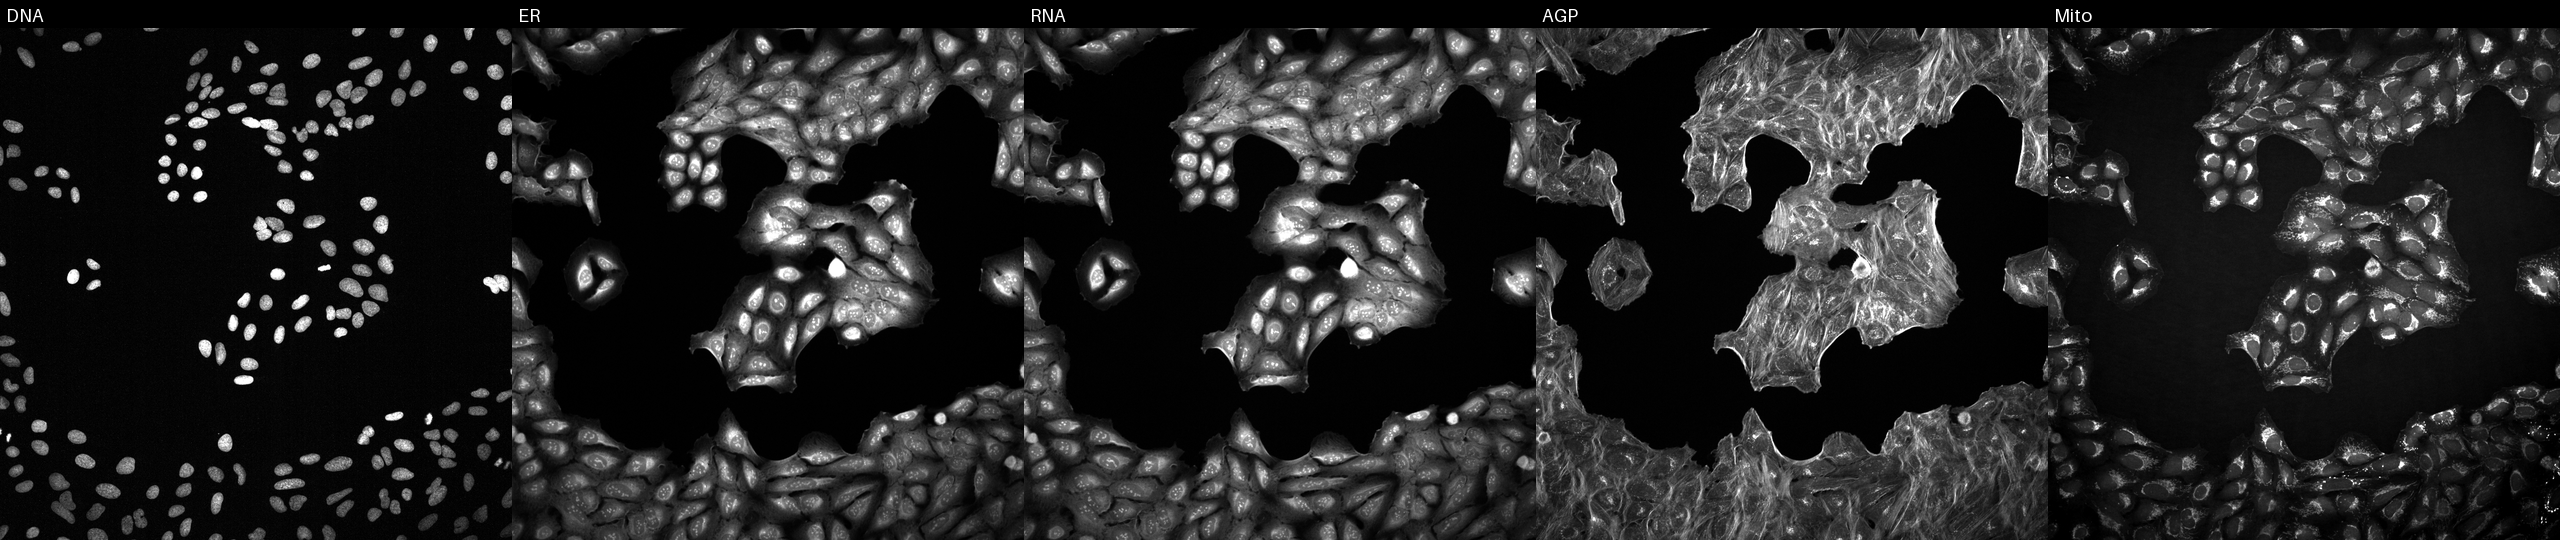
JUMP Cell Painting — COMPOUND plate. U2OS cells perturbed with a small-molecule compound (InChIKey KQFKEOCJBKQYTR-UHFFFAOYSA-N) (JUMP id JCP2022_046295). The five panels, left to right, show DNA (nuclei); ER (endoplasmic reticulum); RNA (nucleoli and cytoplasmic RNA); AGP (actin cytoskeleton, Golgi, and plasma membrane); Mito (mitochondria).